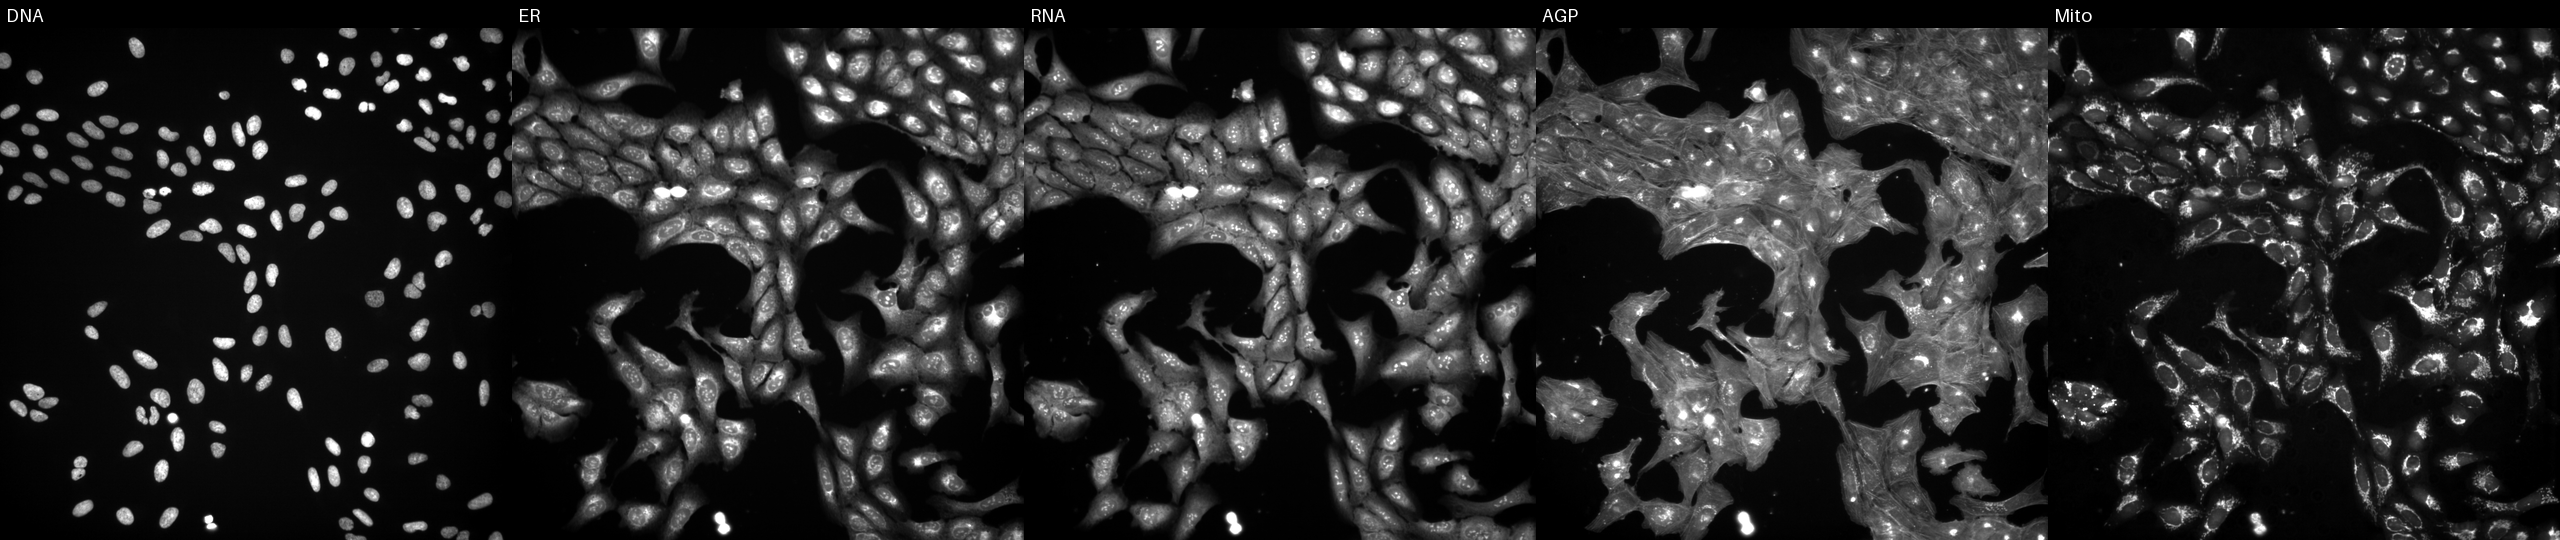
JUMP Cell Painting — COMPOUND plate. U2OS cells perturbed with a small-molecule compound (InChIKey AYDRQXWCJIQSOB-UHFFFAOYSA-N). From left to right: Hoechst 33342, concanavalin A, SYTO 14, phalloidin and WGA, MitoTracker. Source 3, plate BR5867b3, well M17.